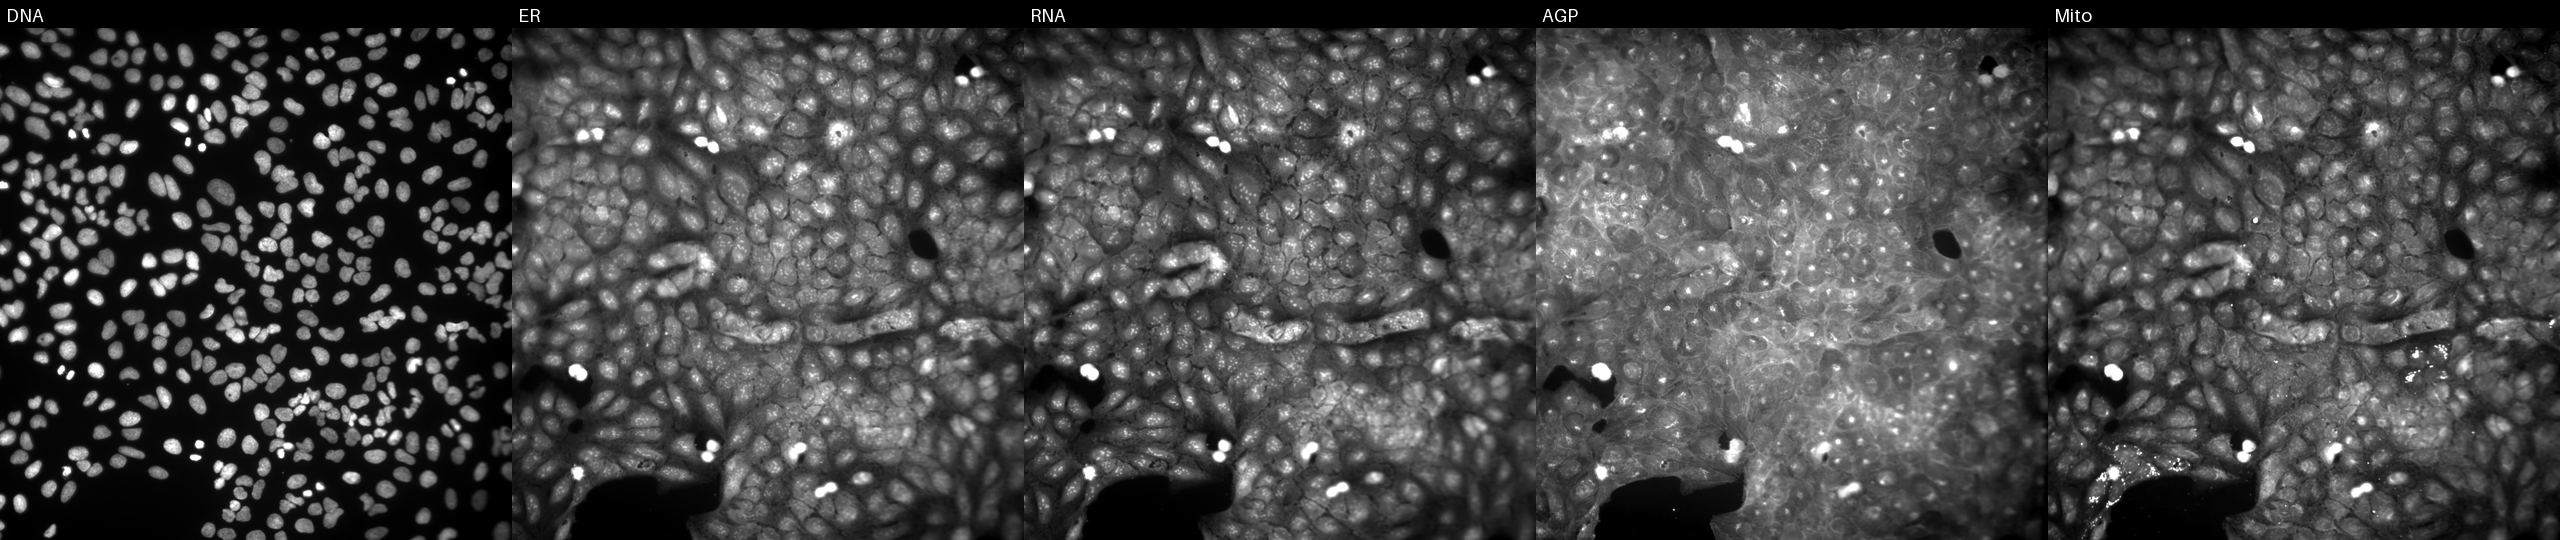
From left to right: Hoechst 33342, concanavalin A, SYTO 14, phalloidin and WGA, MitoTracker. U2OS osteosarcoma cells exposed to a small-molecule compound [SMILES: O=C(NN=c1cc(N2CCOCC2)[nH]c(N2CCOCC2)n1)c1ccc([N+](=O)[O-])cc1]. Cell Painting assay, JUMP-CP dataset. Source 9, plate GR00003382, well Z46.